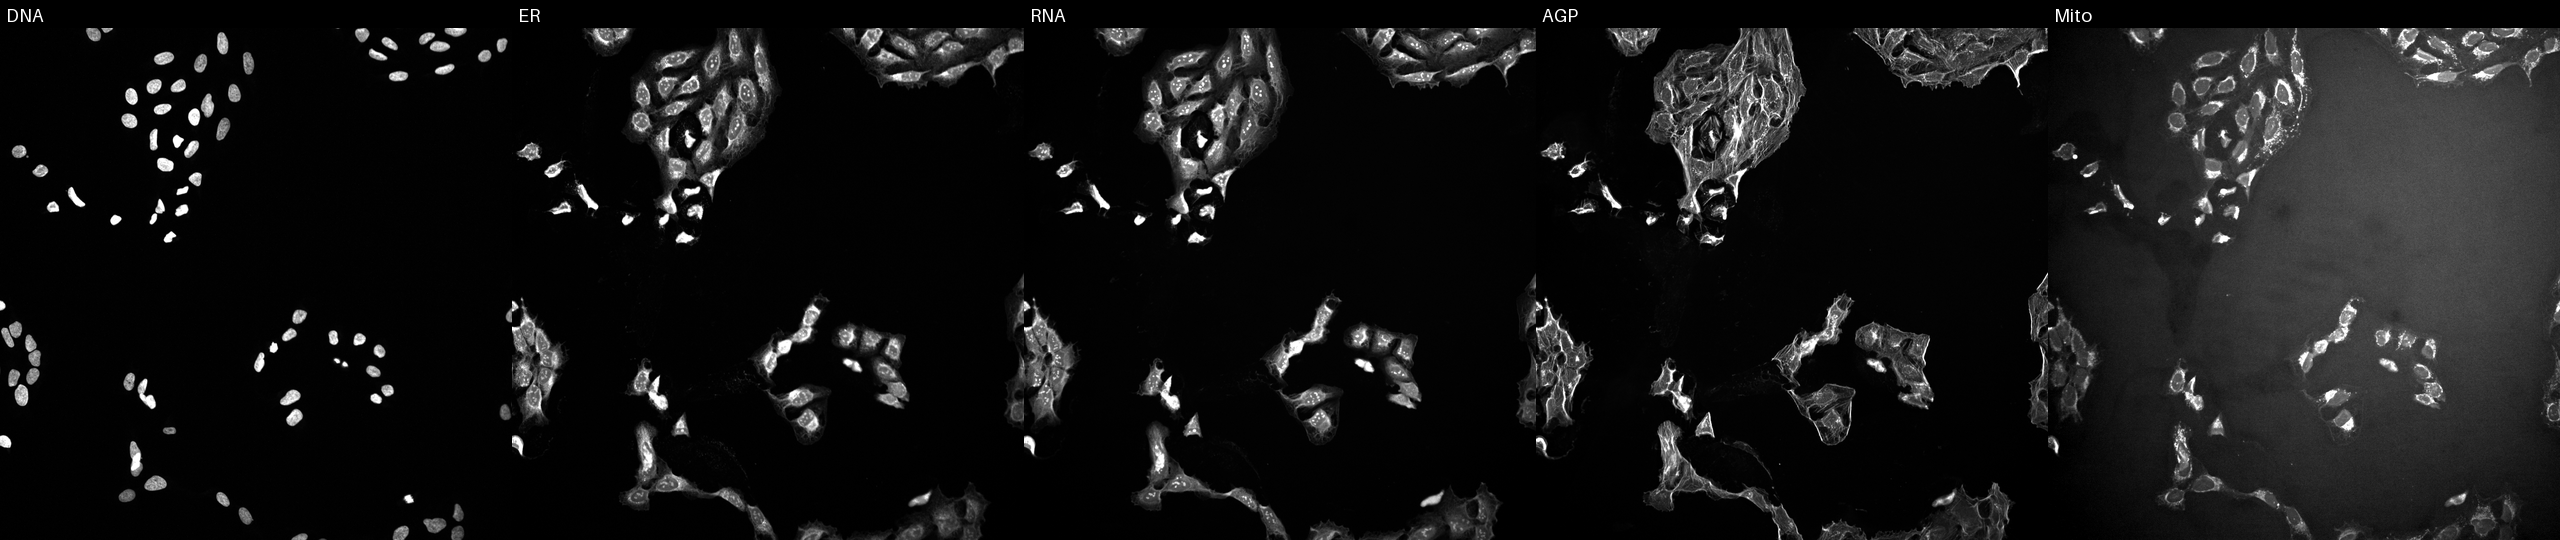
Panels show, left to right, DNA (nuclei); ER (endoplasmic reticulum); RNA (nucleoli and cytoplasmic RNA); AGP (actin cytoskeleton, Golgi, and plasma membrane); Mito (mitochondria). U2OS osteosarcoma cells treated with a small-molecule compound (InChIKey NQDJXKOVJZTUJA-UHFFFAOYSA-N). Cell Painting assay, JUMP-CP dataset. Source 10, plate Dest210727-153003, well A19.